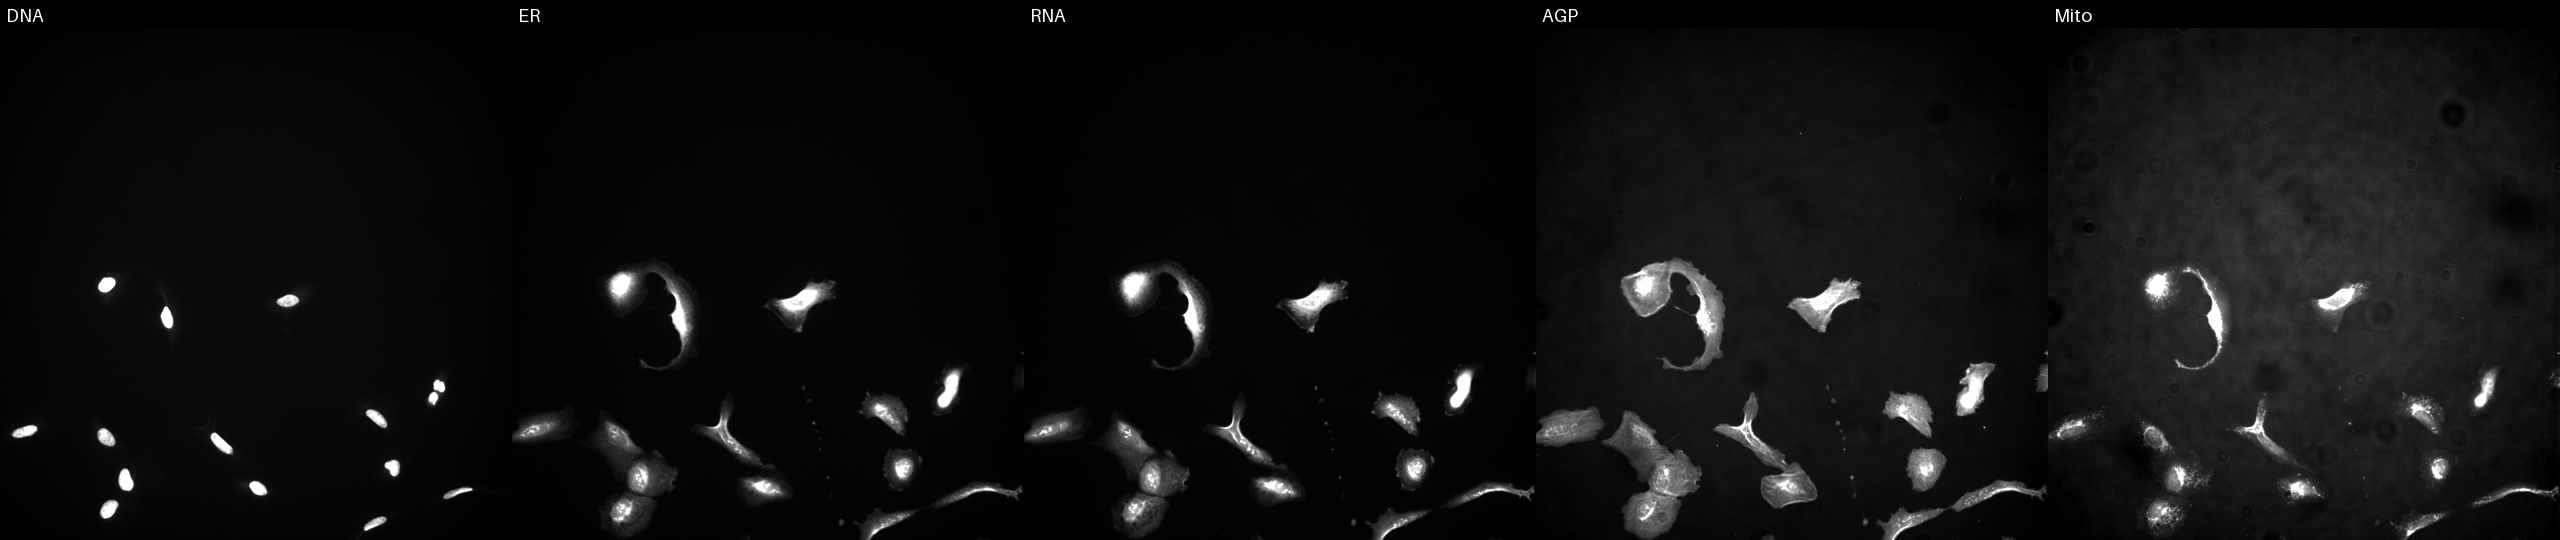
JUMP Cell Painting — ORF plate. U2OS cells overexpressing LCE1B via ORF transduction. Panels show, left to right, Hoechst 33342, concanavalin A, SYTO 14, phalloidin and WGA, MitoTracker. Source 4, plate BR00124784, well J09.